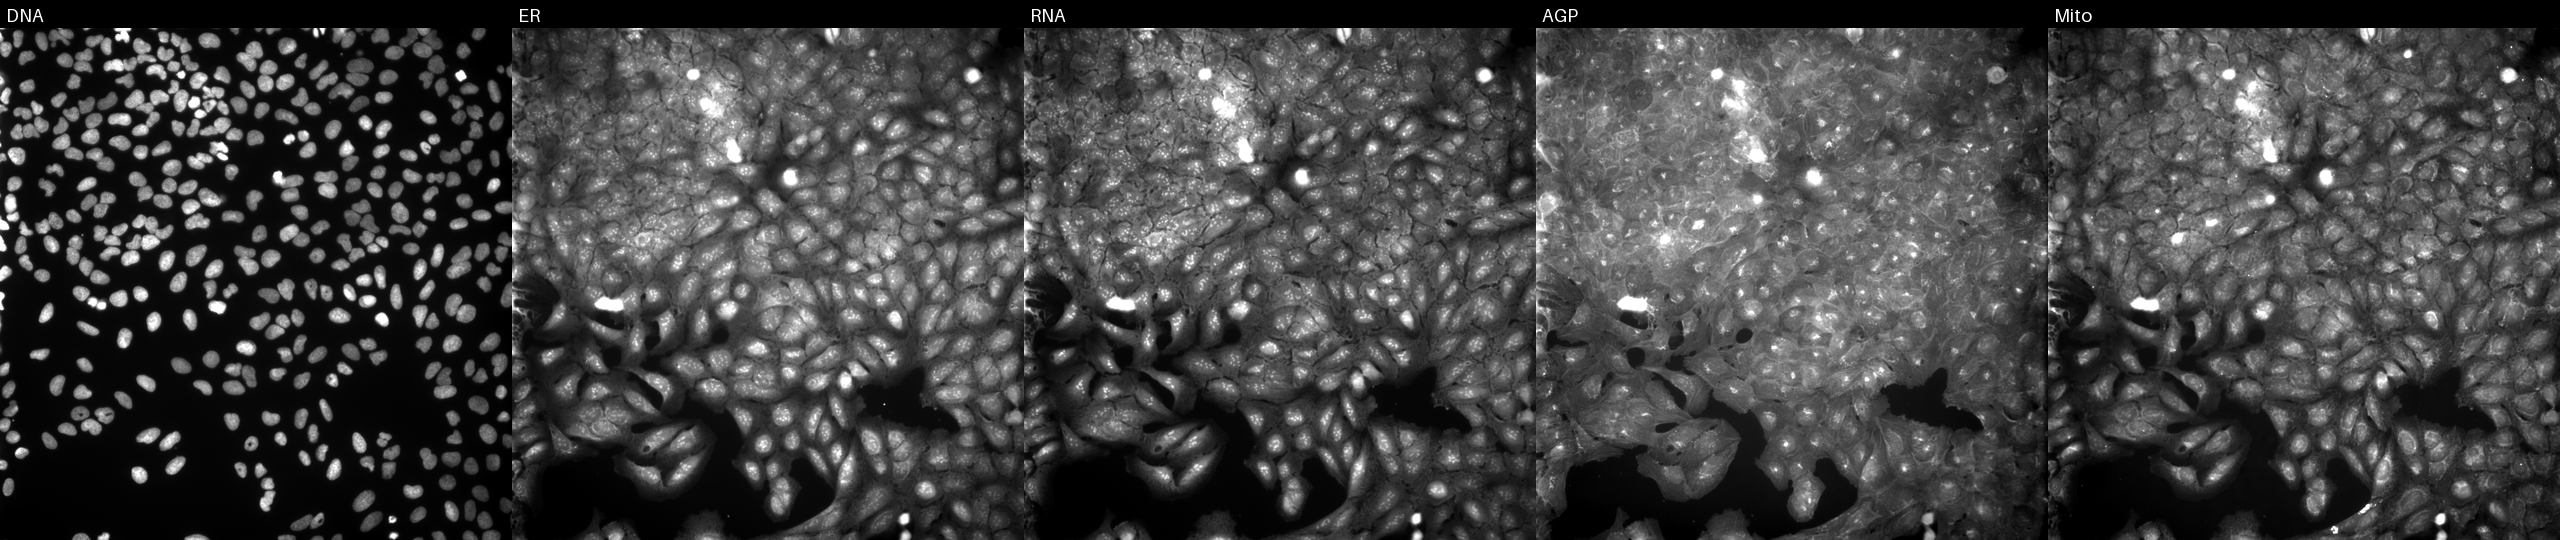
JUMP Cell Painting — COMPOUND plate. U2OS cells exposed to a small-molecule compound (InChIKey POVCQXIJGRFGTF-UHFFFAOYSA-N) [SMILES: CCOc1ccc2c(c1)C(=O)c1cc(OCC)ccc1-2] (JUMP id JCP2022_070035). Channels (left→right): DNA, ER, RNA, AGP, and Mito. Source 9, plate GR00003381, well J20.